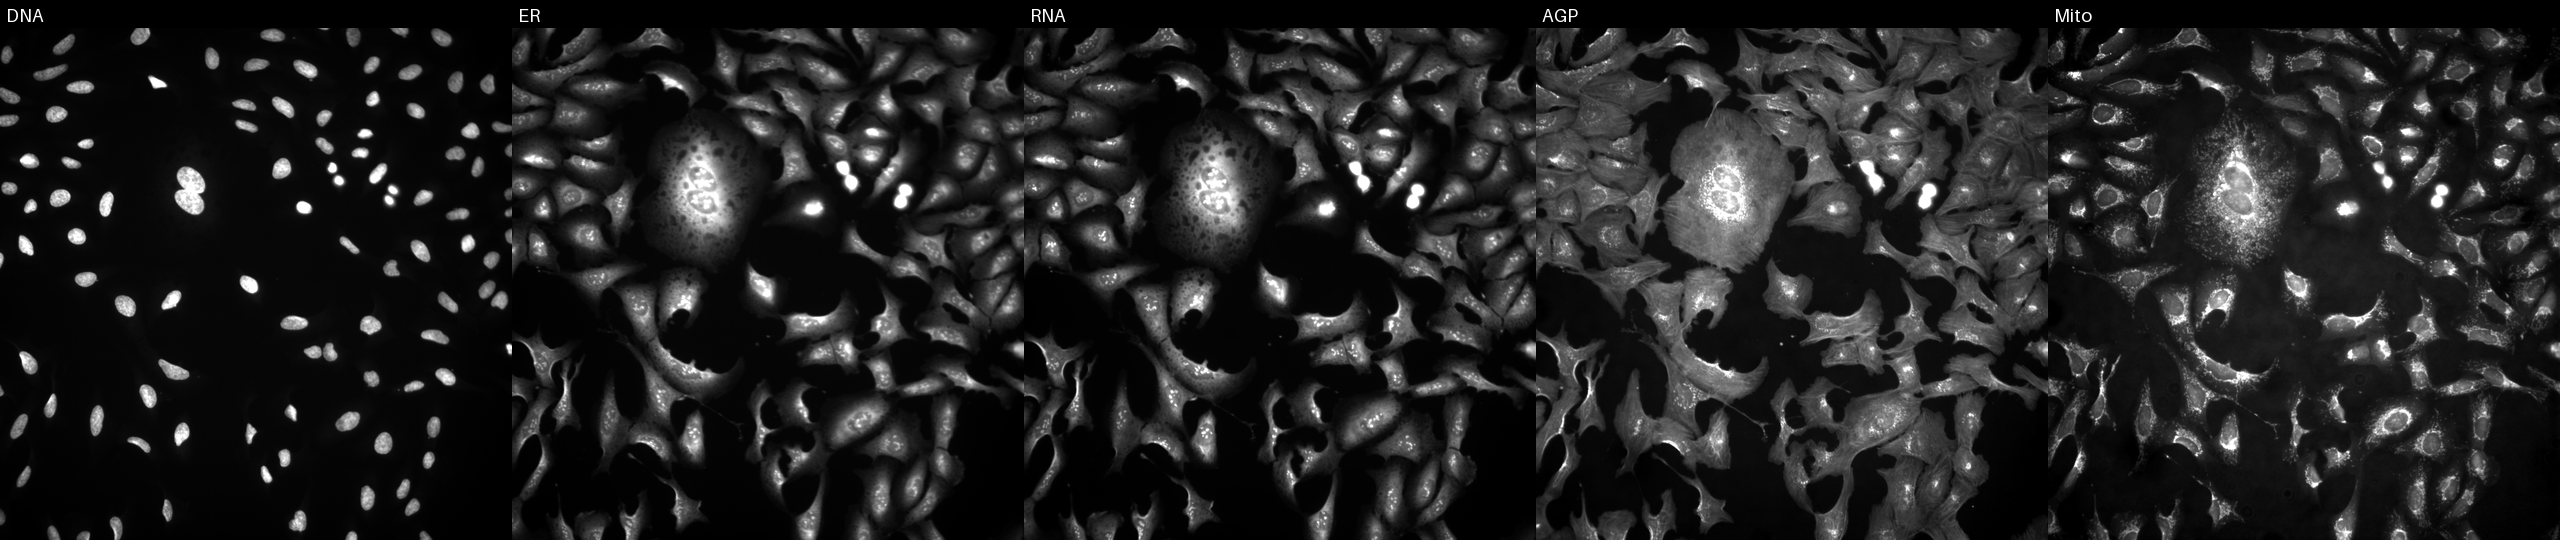
U2OS cells, Cell Painting assay, transduced with an ORF construct for POP4 (JUMP id JCP2022_902365). From left to right: DNA (nuclei); ER (endoplasmic reticulum); RNA (nucleoli and cytoplasmic RNA); AGP (actin cytoskeleton, Golgi, and plasma membrane); Mito (mitochondria). Each panel is percentile-stretched 16-bit fluorescence. Source 4, plate BR00124784, well E18.